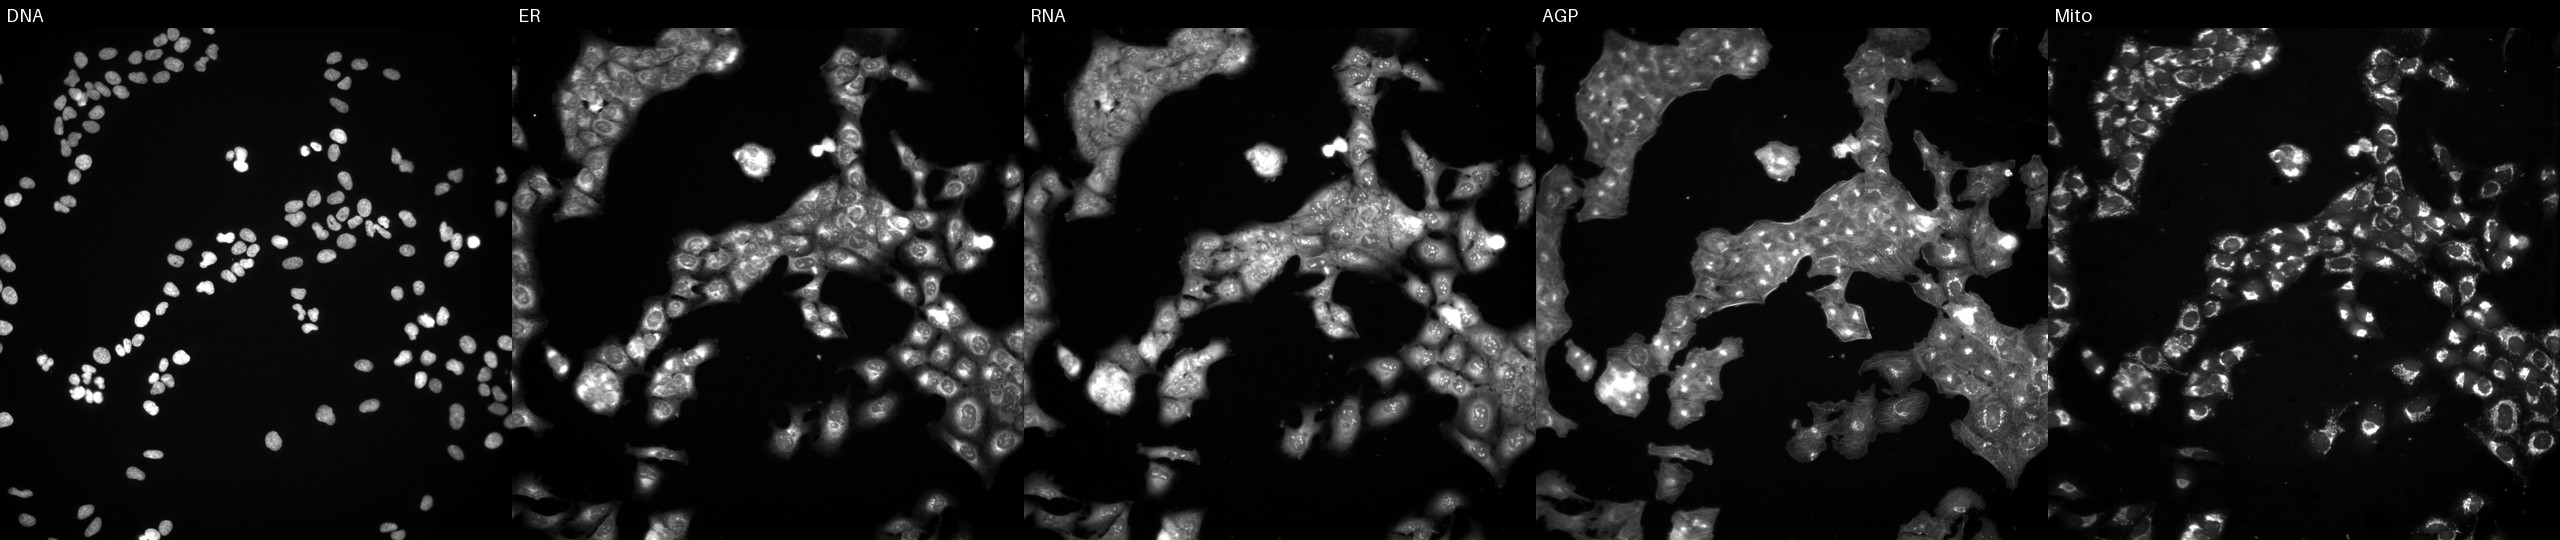
U2OS cells, Cell Painting assay, treated with NVS-PAK1-1 (positive-control compound). The five panels, left to right, show DNA, ER, RNA, AGP, and Mito. Each panel is percentile-stretched 16-bit fluorescence.